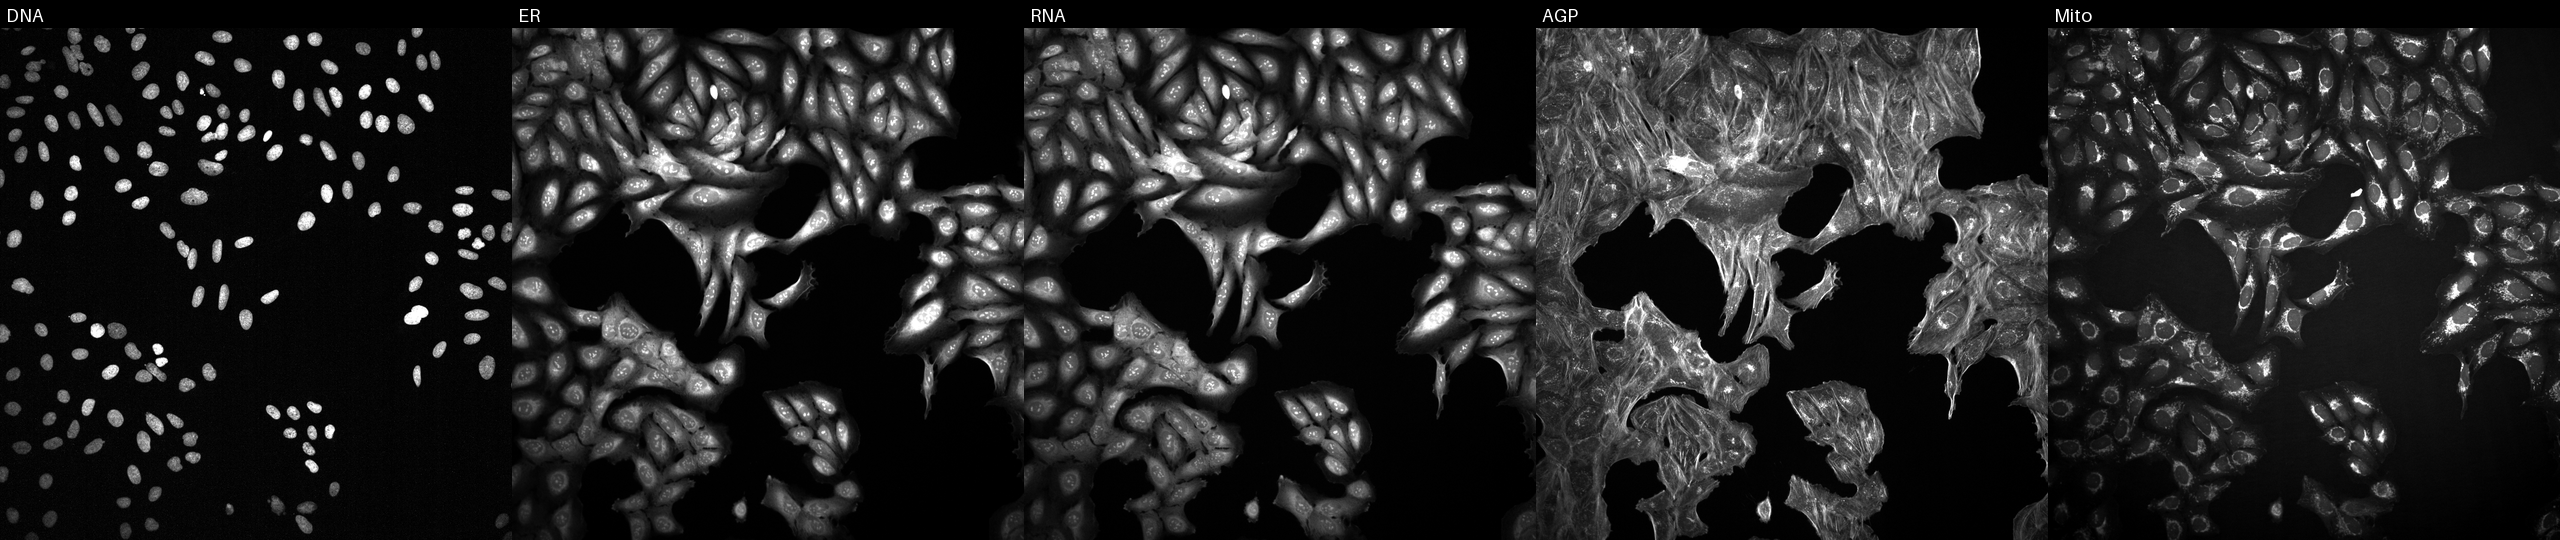
This image strip shows the five Cell Painting channels for a single field of U2OS cells treated with a small-molecule compound (InChIKey DLYCSEPLRFHSOD-UHFFFAOYSA-N) (JUMP id JCP2022_016783). Panels show, left to right, DNA (nuclei); ER (endoplasmic reticulum); RNA (nucleoli and cytoplasmic RNA); AGP (actin cytoskeleton, Golgi, and plasma membrane); Mito (mitochondria). Source 2, plate 1053601763, well A07.